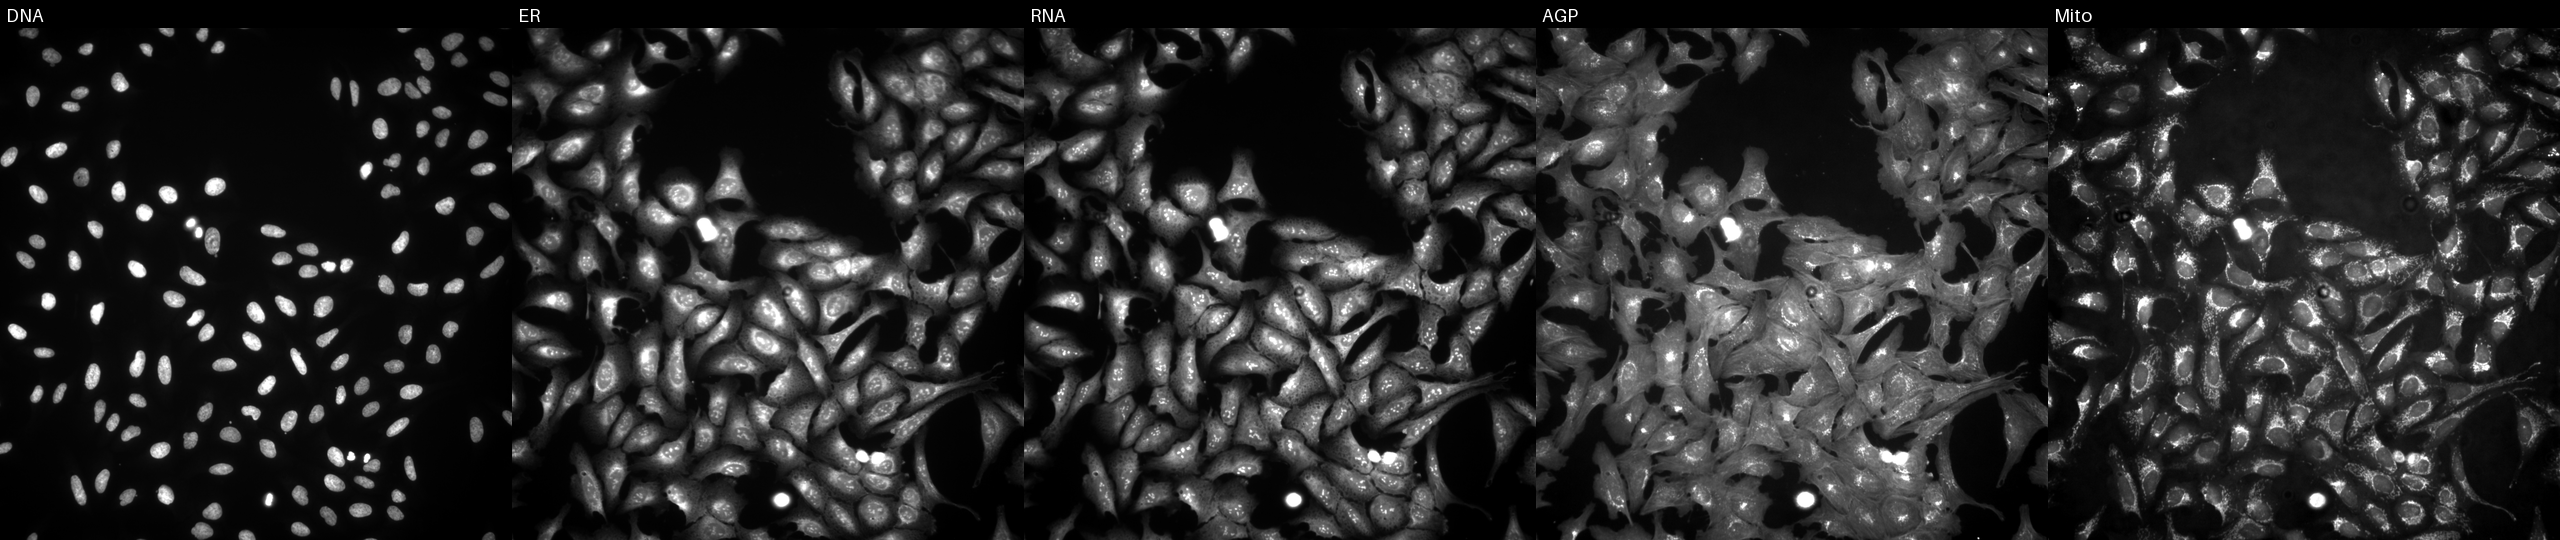
This image strip shows the five Cell Painting channels for a single field of U2OS cells transduced with an ORF construct for APOBEC4 (JUMP id JCP2022_909440). Channels (left→right): Hoechst 33342, concanavalin A, SYTO 14, phalloidin and WGA, MitoTracker. Source 4, plate BR00123509, well C09.